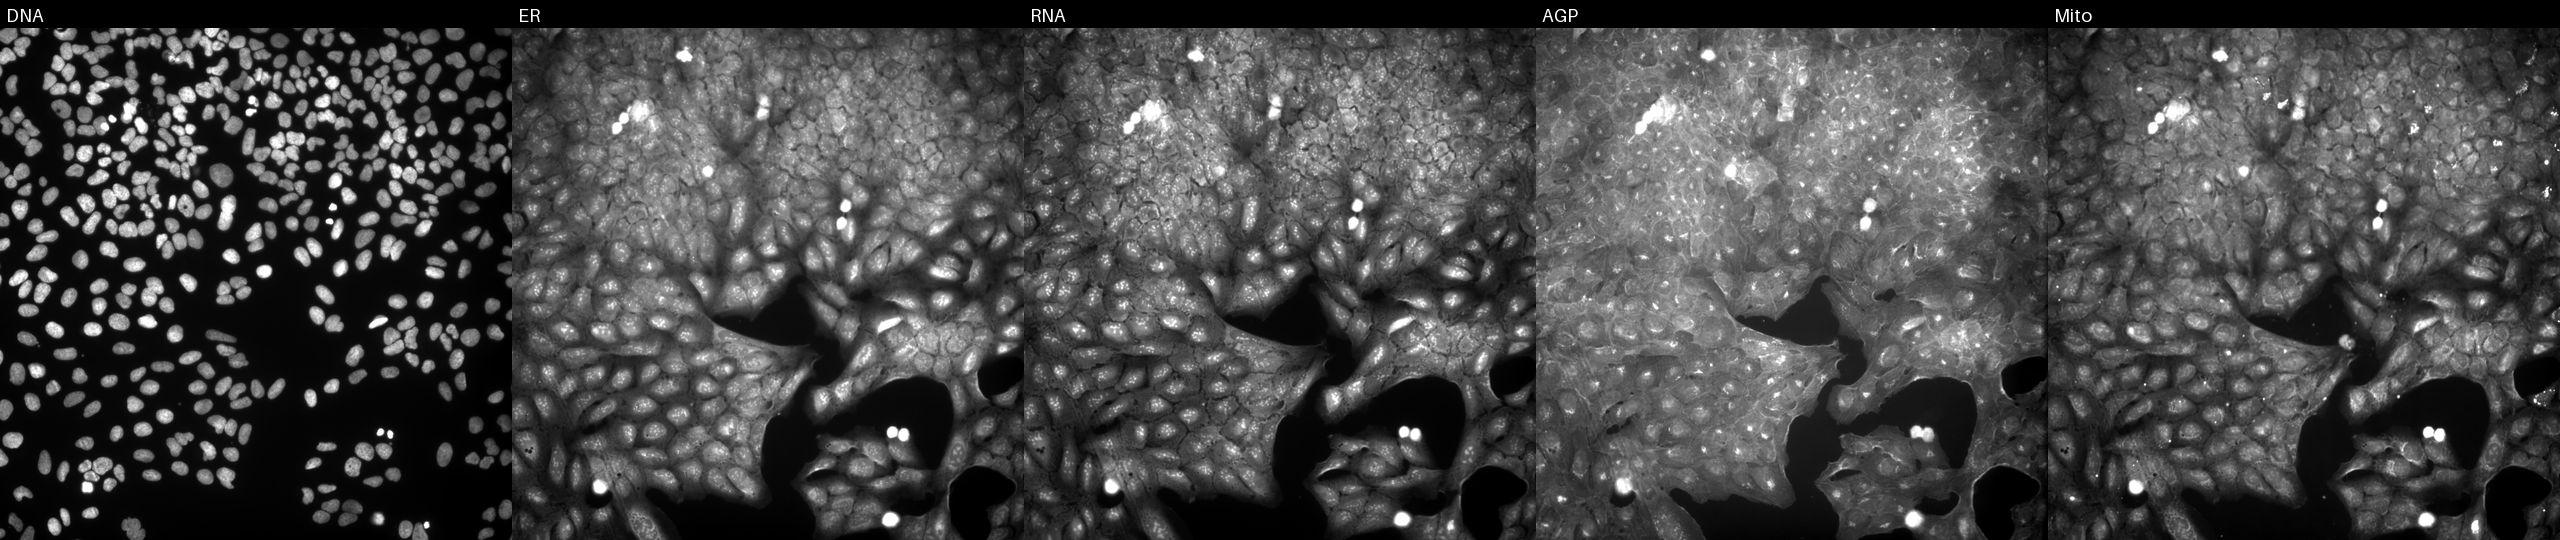
High-content fluorescence microscopy (Cell Painting). Cell line: U2OS. Perturbation: treated with a small-molecule compound (InChIKey QEWGXGMQJNXGMV-UHFFFAOYSA-N) [SMILES: CC(=O)Oc1ccc2c(=O)oc(-c3ccccc3C)nc2c1]. Channels (left→right): DNA (nuclei); ER (endoplasmic reticulum); RNA (nucleoli and cytoplasmic RNA); AGP (actin cytoskeleton, Golgi, and plasma membrane); Mito (mitochondria).